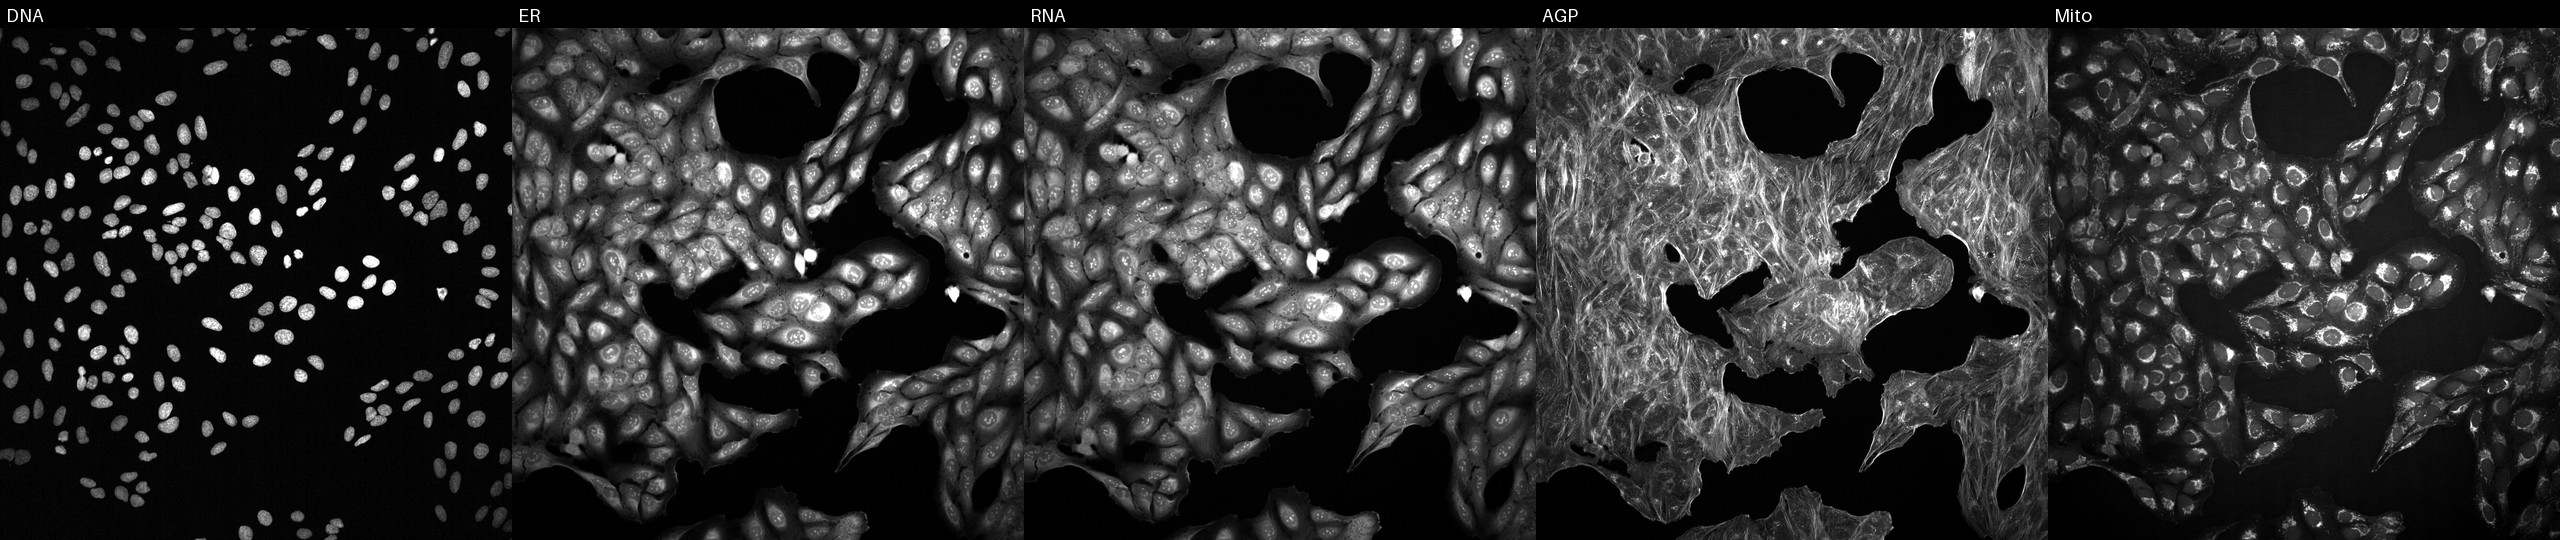
JUMP Cell Painting — COMPOUND plate. U2OS cells with an unidentified perturbation (not annotated in JUMP metadata). From left to right: Hoechst 33342, concanavalin A, SYTO 14, phalloidin and WGA, MitoTracker. Source 2, plate 1053601763, well H08.